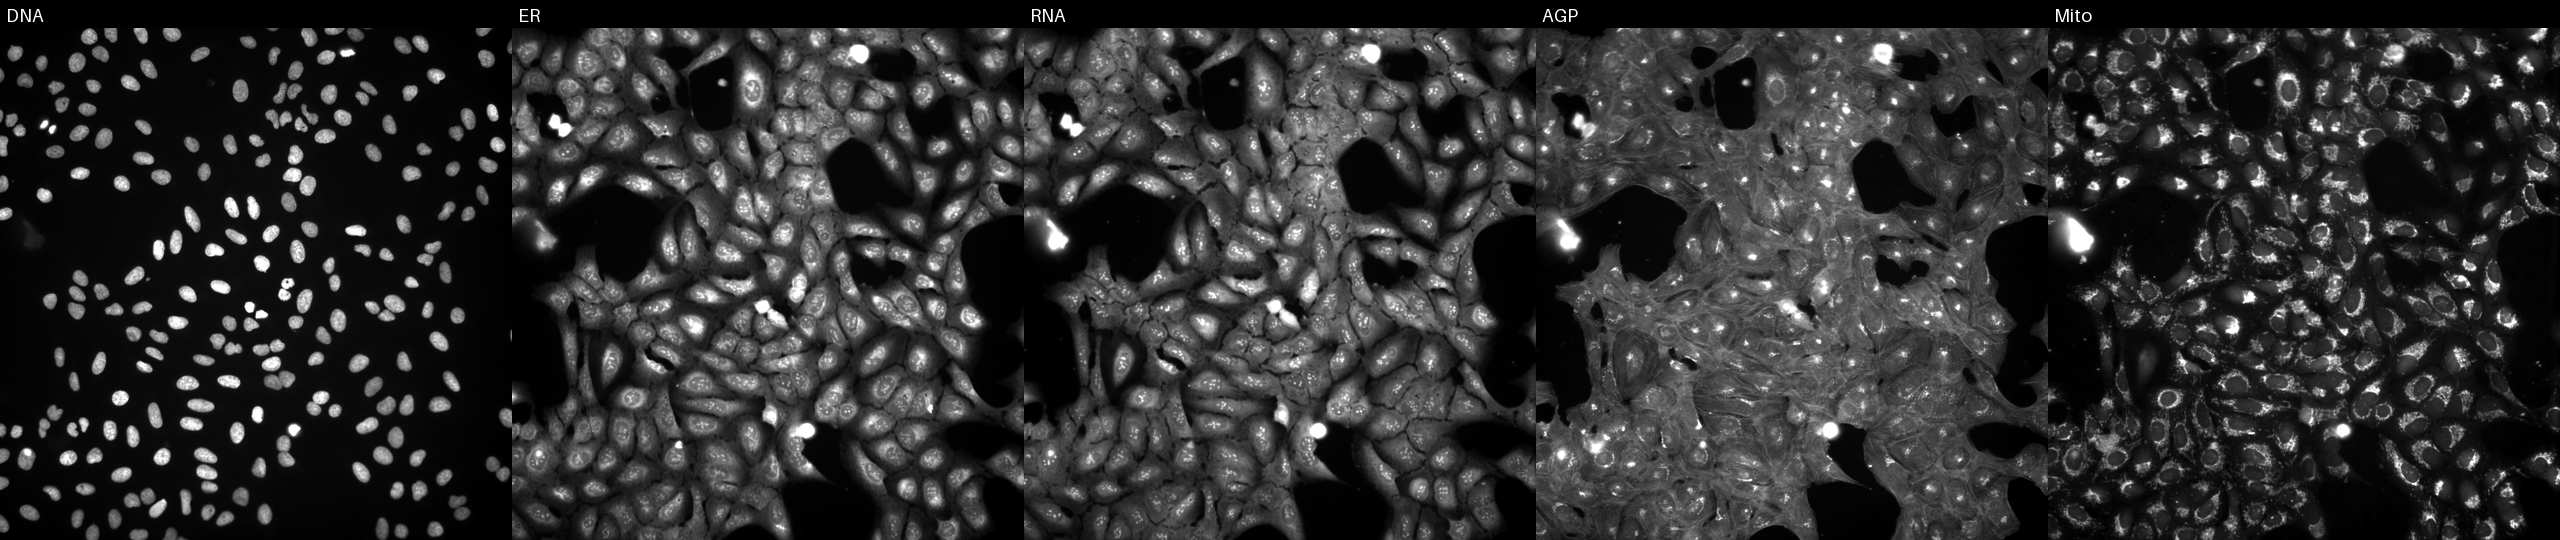
JUMP Cell Painting — TARGET2 plate. U2OS cells perturbed with a small-molecule compound (InChIKey VUIRVWPJNKZOSS-UHFFFAOYSA-N). From left to right: DNA, ER, RNA, AGP, and Mito.